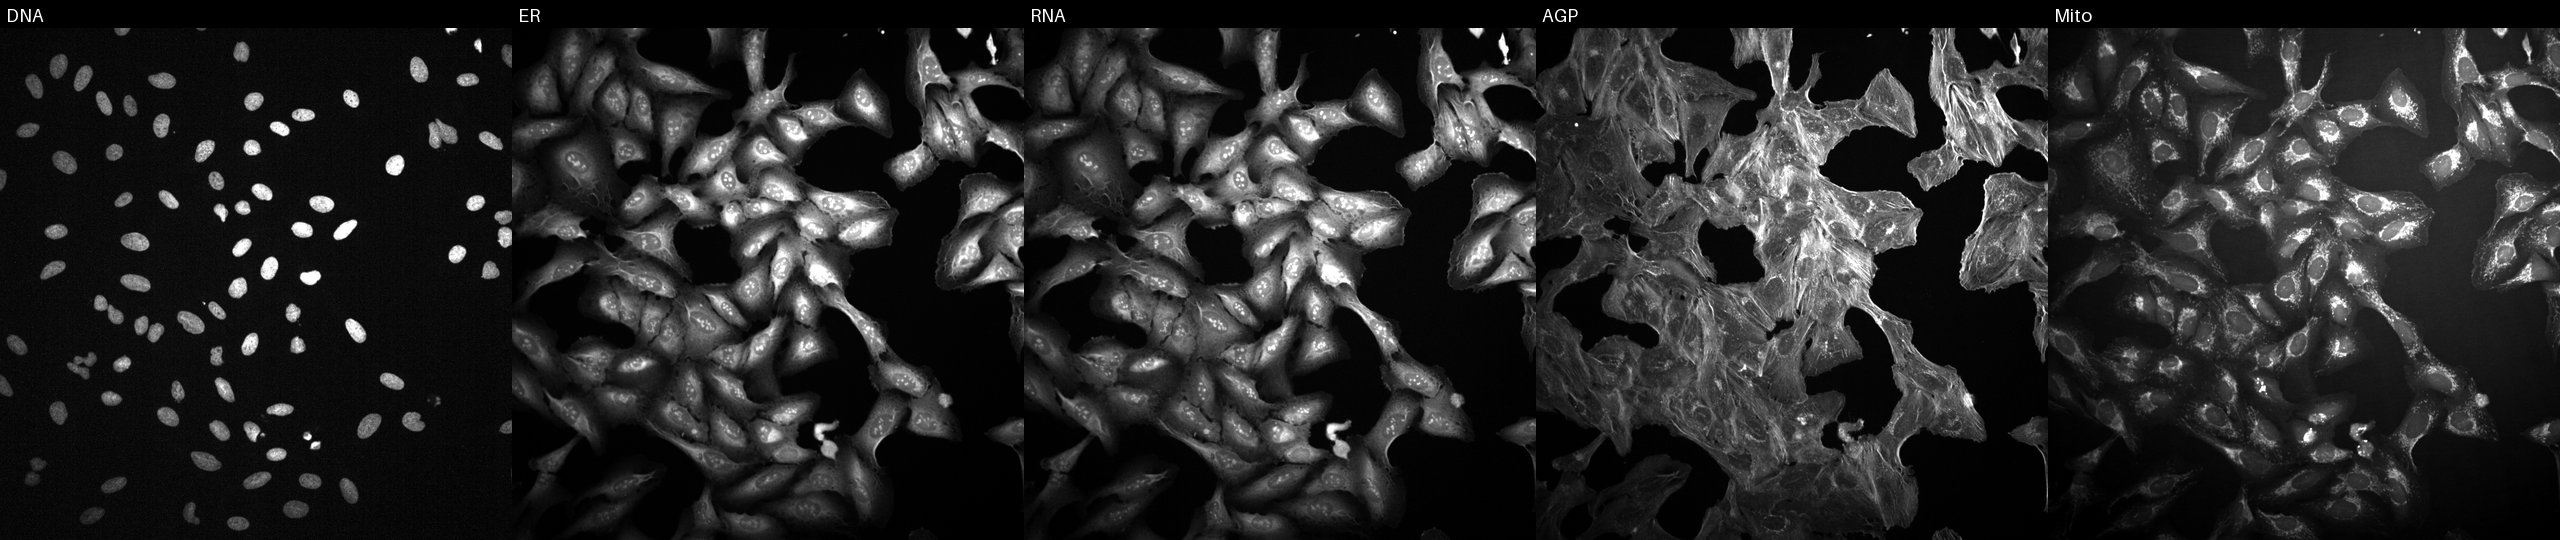
Five-channel Cell Painting image of U2OS cells perturbed with a small-molecule compound [SMILES: CCOC(=O)C(Cc1ccccc1)NC(=O)c1cc(Cl)c(OCCN2CCN(C)CC2)c(Cl)c1O] (JUMP id JCP2022_036614). The five panels, left to right, show DNA (nuclei); ER (endoplasmic reticulum); RNA (nucleoli and cytoplasmic RNA); AGP (actin cytoskeleton, Golgi, and plasma membrane); Mito (mitochondria). Source 2, plate 1053597936, well L05.